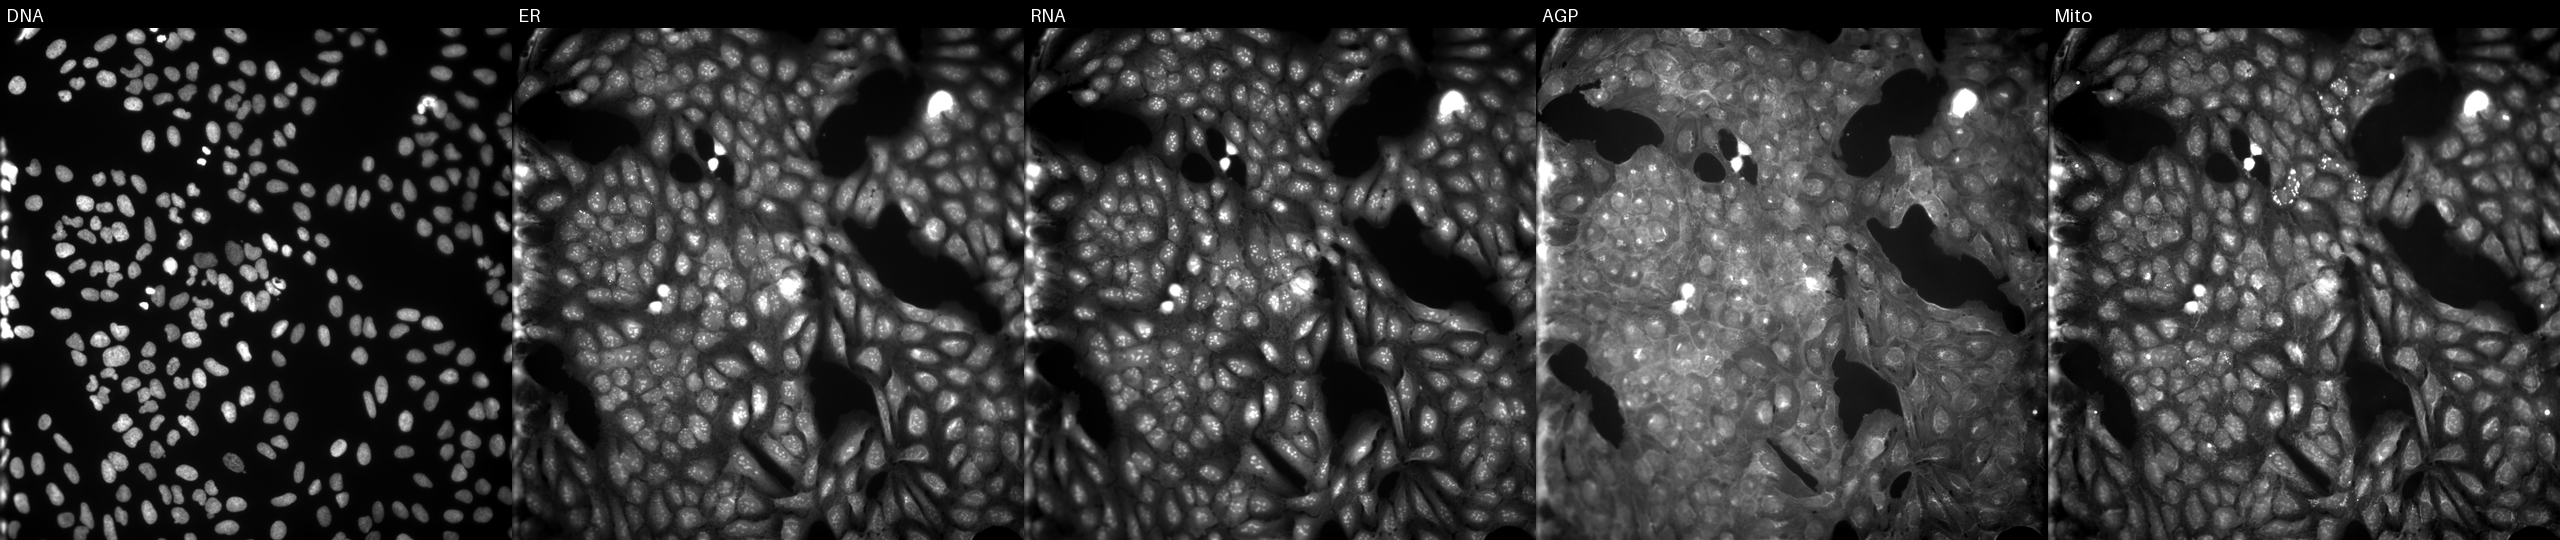
JUMP Cell Painting — COMPOUND plate. U2OS cells exposed to DMSO alone as a negative control (JUMP id JCP2022_033924). The five panels, left to right, show Hoechst 33342, concanavalin A, SYTO 14, phalloidin and WGA, MitoTracker.